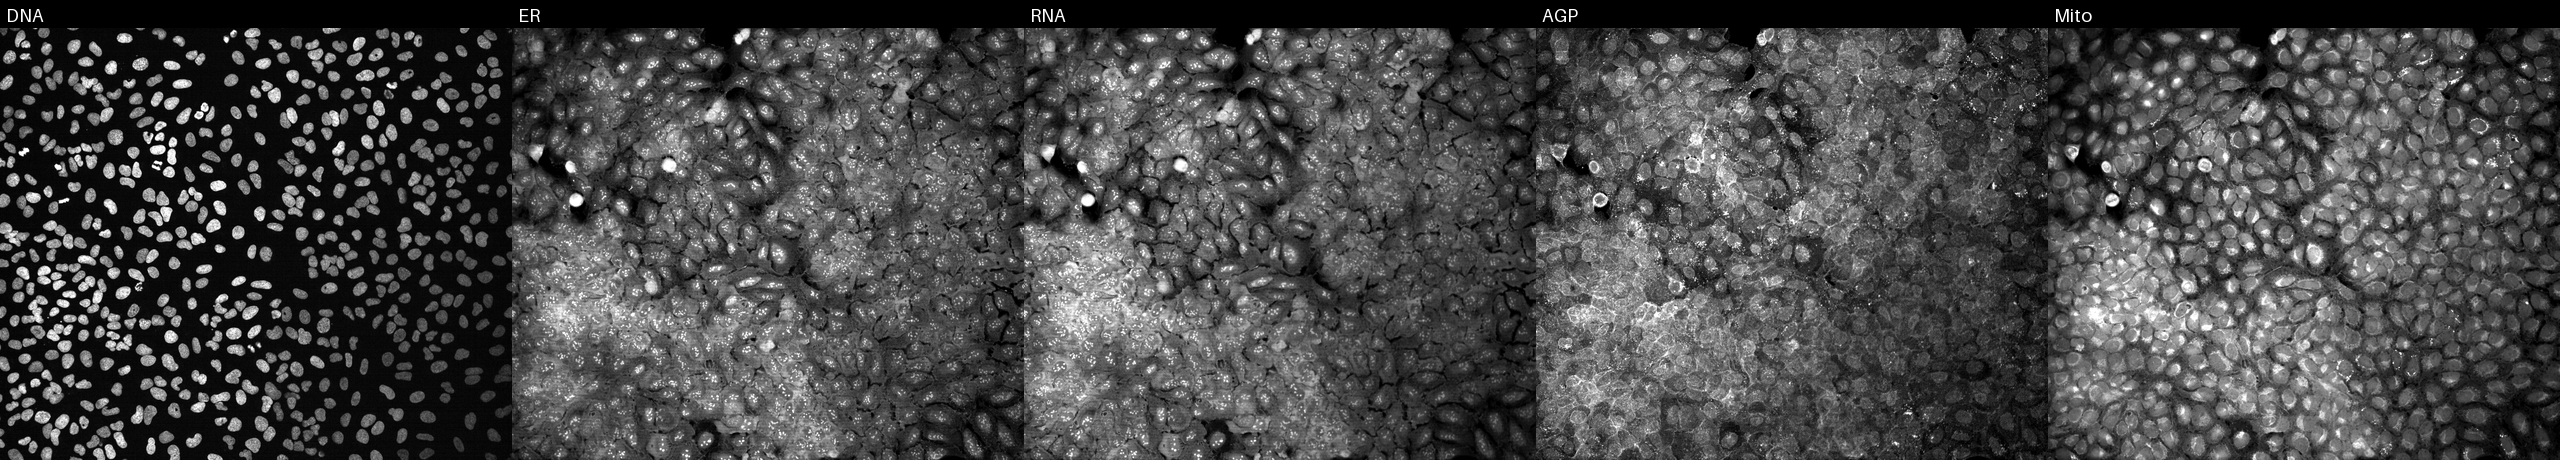
U2OS cells, Cell Painting assay, exposed to DMSO alone as a negative control (JUMP id JCP2022_033924). Panels show, left to right, Hoechst 33342, concanavalin A, SYTO 14, phalloidin and WGA, MitoTracker. Each panel is percentile-stretched 16-bit fluorescence. Source 13, plate CP-CC9-R1-02, well E23.